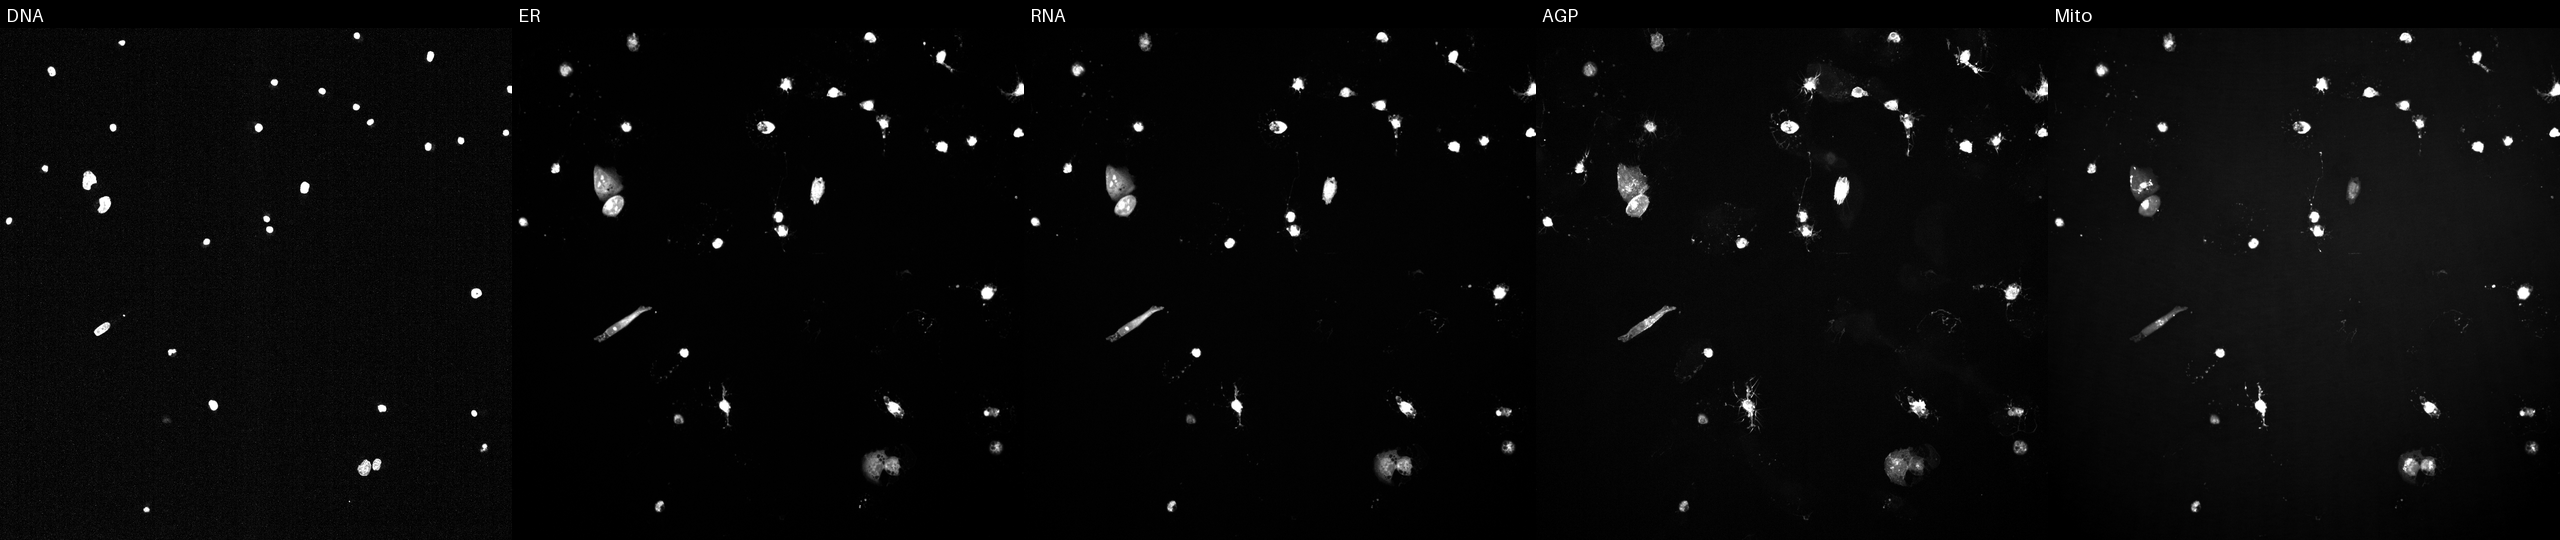
This image strip shows the five Cell Painting channels for a single field of U2OS cells perturbed with a small-molecule compound (InChIKey UTBOEBCWXGDOGI-UHFFFAOYSA-N) (JUMP id JCP2022_091373). Channels (left→right): DNA, ER, RNA, AGP, and Mito.